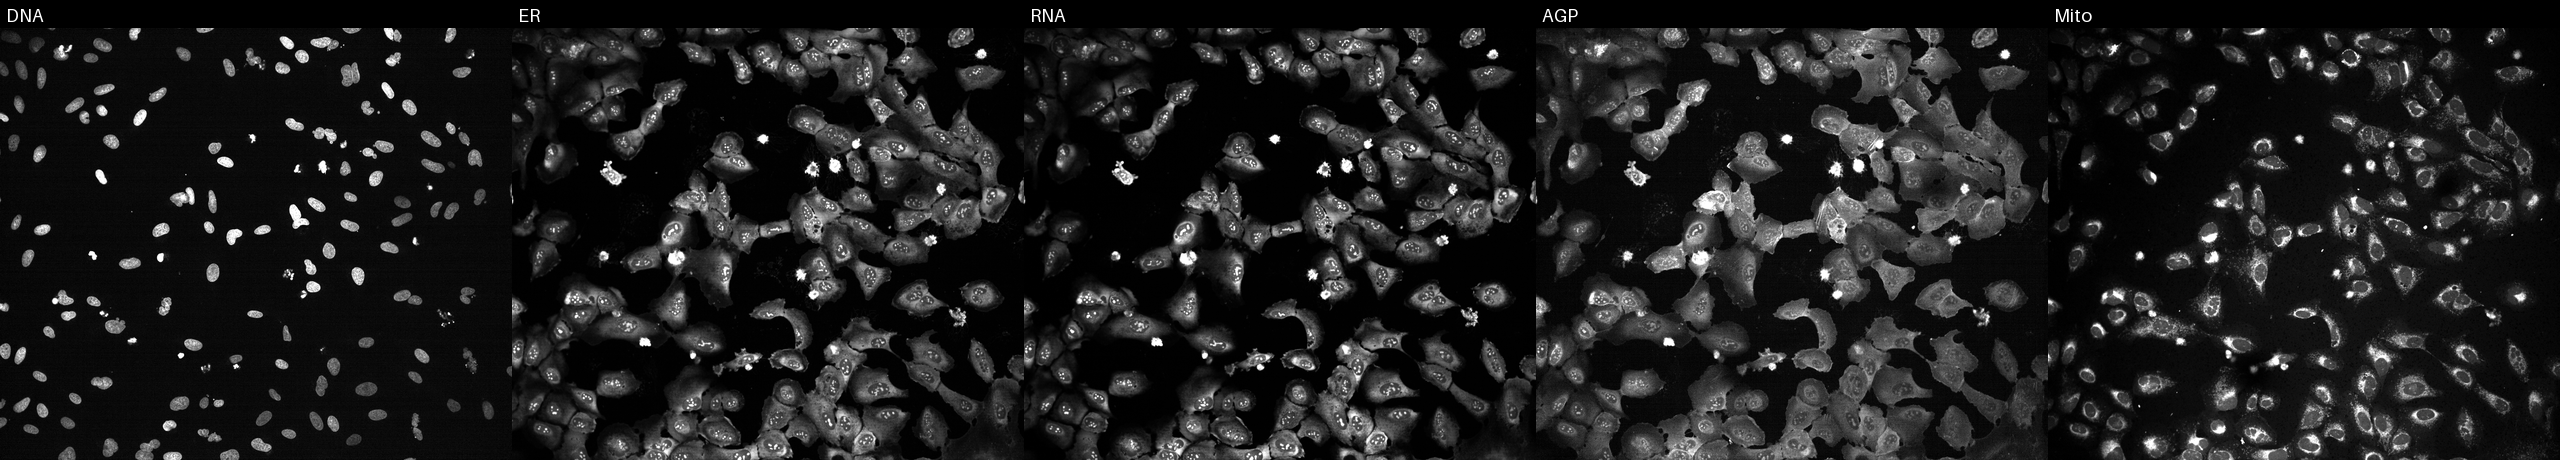
This image strip shows the five Cell Painting channels for a single field of U2OS cells treated with TC-S-7004 (positive-control compound). The five panels, left to right, show DNA, ER, RNA, AGP, and Mito.